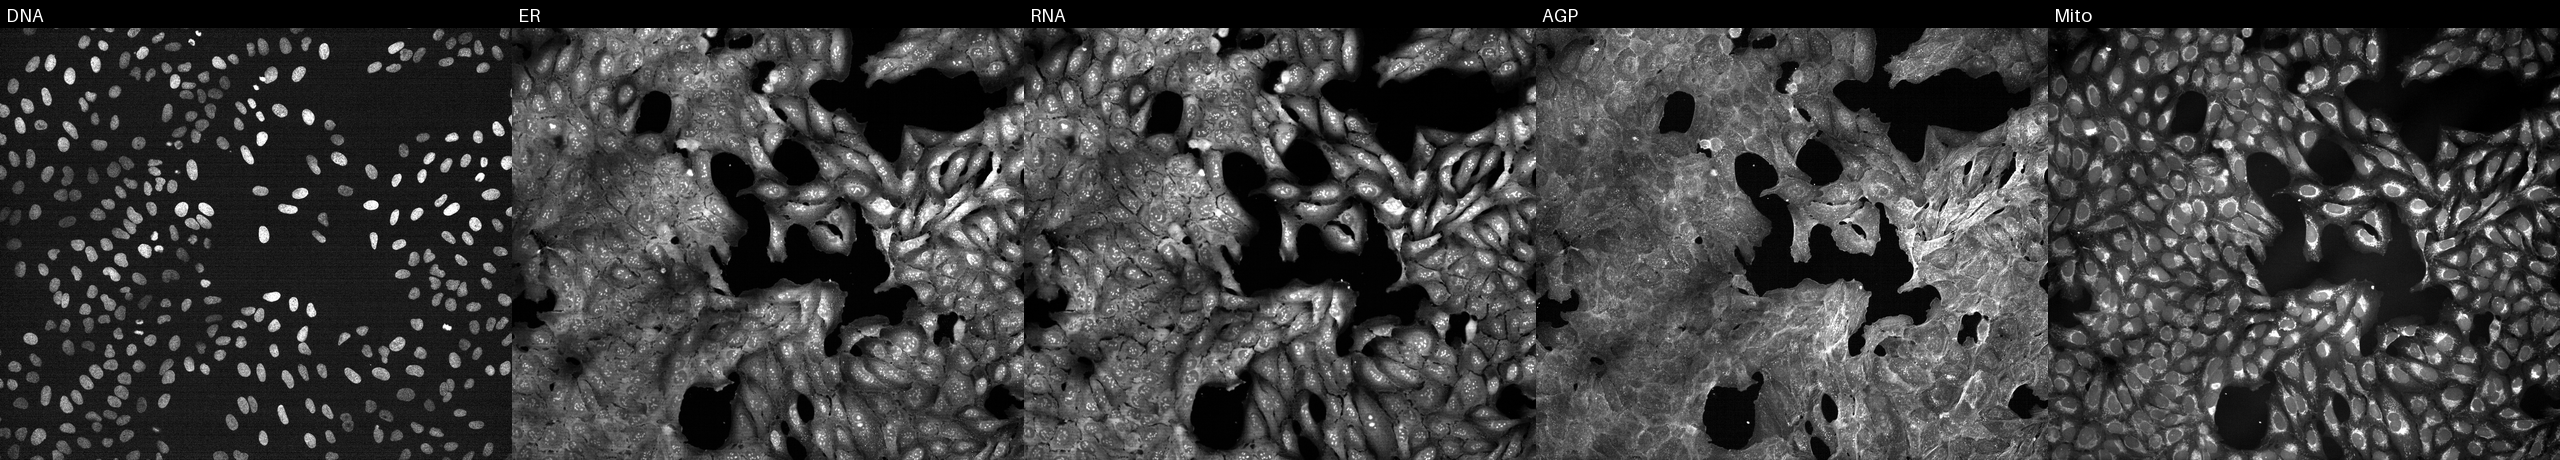
High-content fluorescence microscopy (Cell Painting). Cell line: U2OS. Perturbation: perturbed with a small-molecule compound (JUMP id JCP2022_004940). Channels (left→right): Hoechst 33342, concanavalin A, SYTO 14, phalloidin and WGA, MitoTracker.